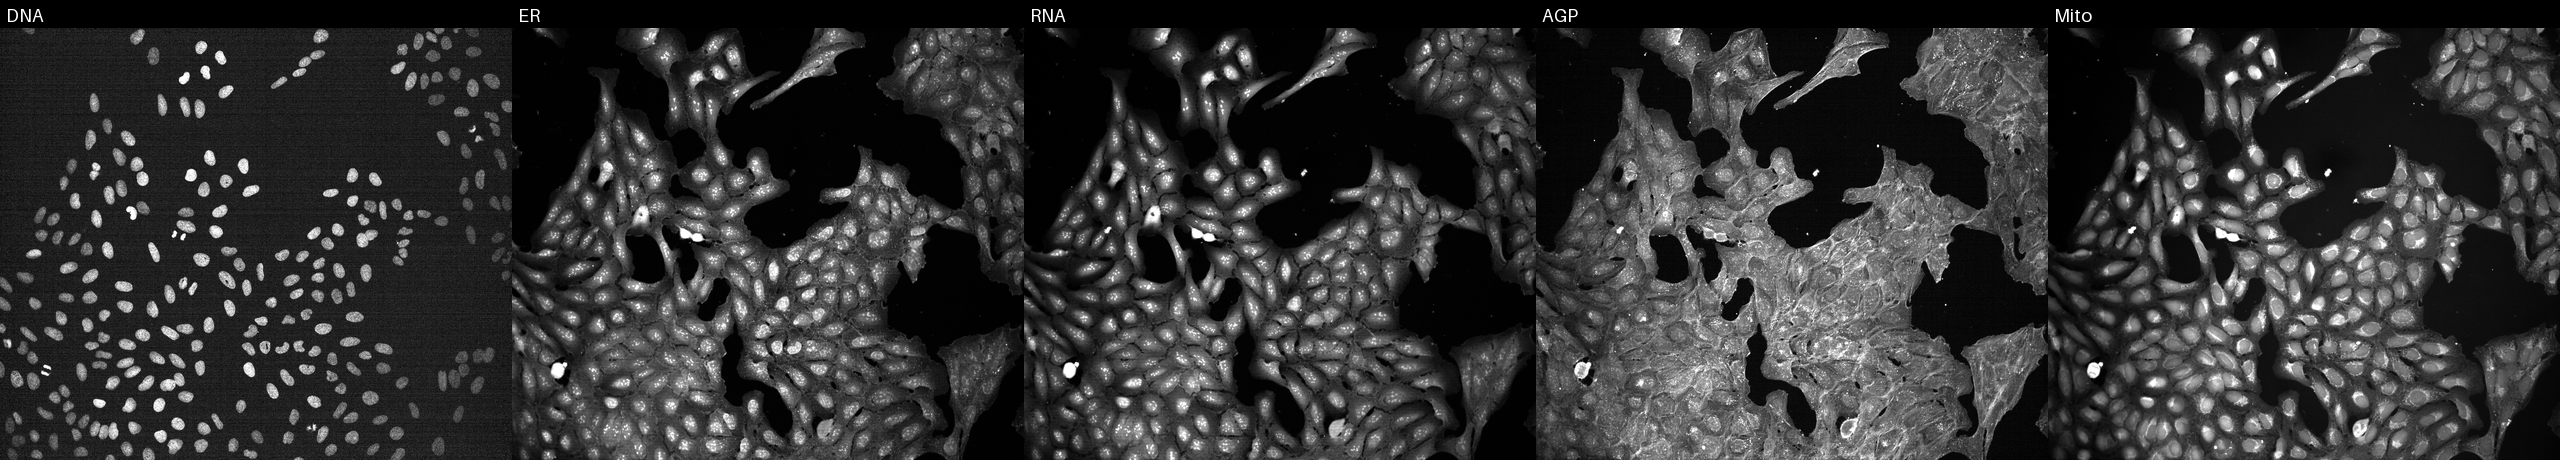
U2OS cells, Cell Painting assay, exposed to DMSO alone as a negative control (JUMP id JCP2022_033924). Panels show, left to right, DNA (nuclei); ER (endoplasmic reticulum); RNA (nucleoli and cytoplasmic RNA); AGP (actin cytoskeleton, Golgi, and plasma membrane); Mito (mitochondria). Each panel is percentile-stretched 16-bit fluorescence. Source 7, plate CP1-SC1-25, well H22.